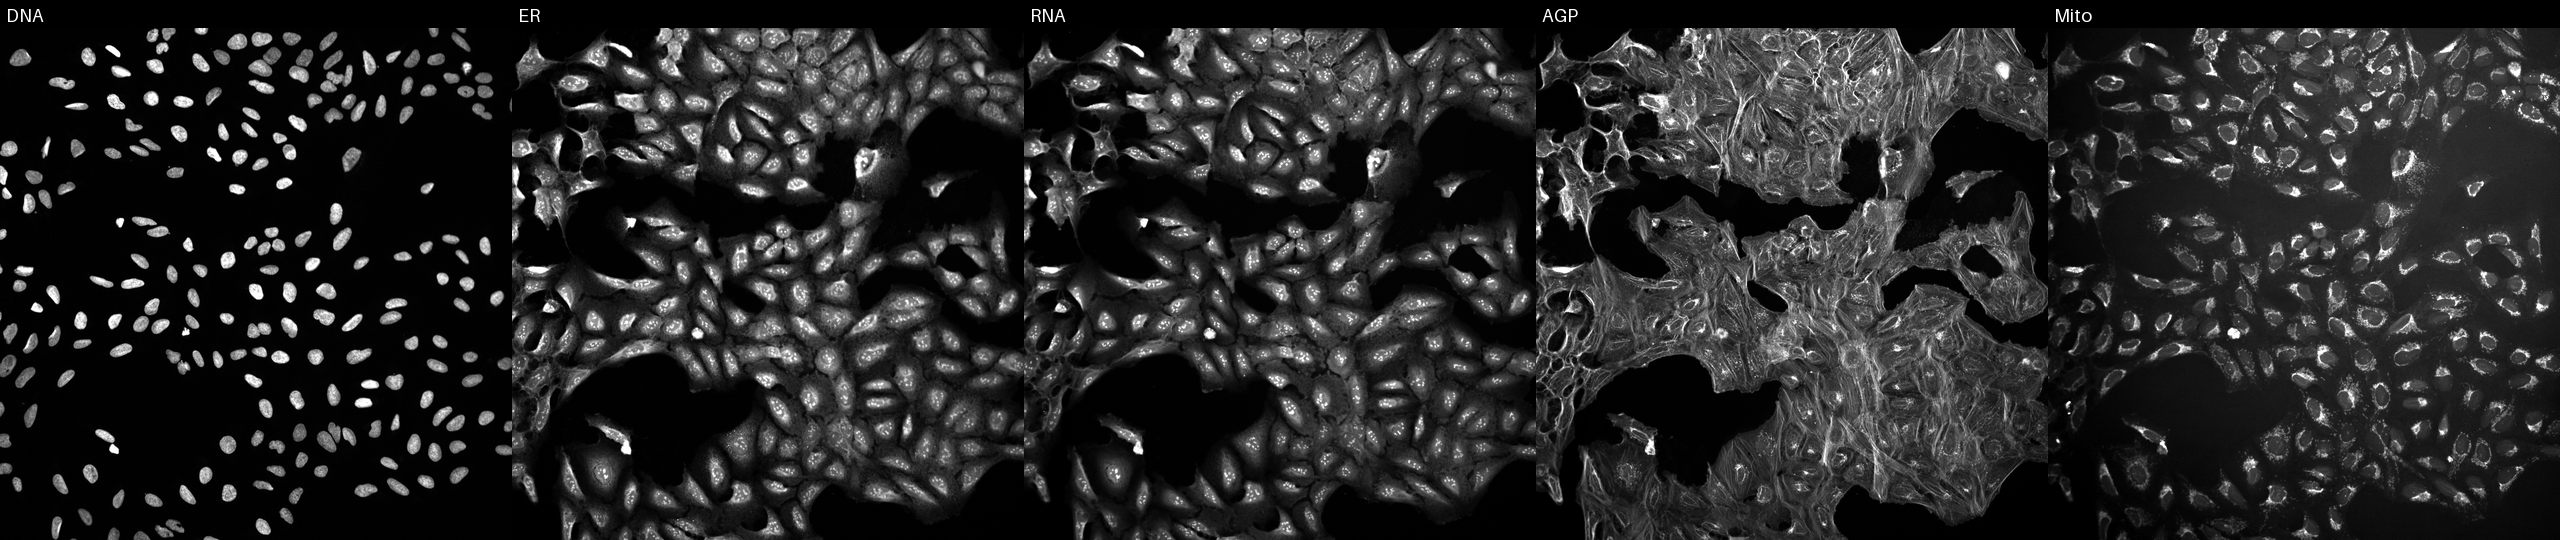
The five panels, left to right, show DNA, ER, RNA, AGP, and Mito. U2OS osteosarcoma cells treated with DMSO vehicle only (negative control). Cell Painting assay, JUMP-CP dataset. Source 10, plate Dest210726-160150, well I15.